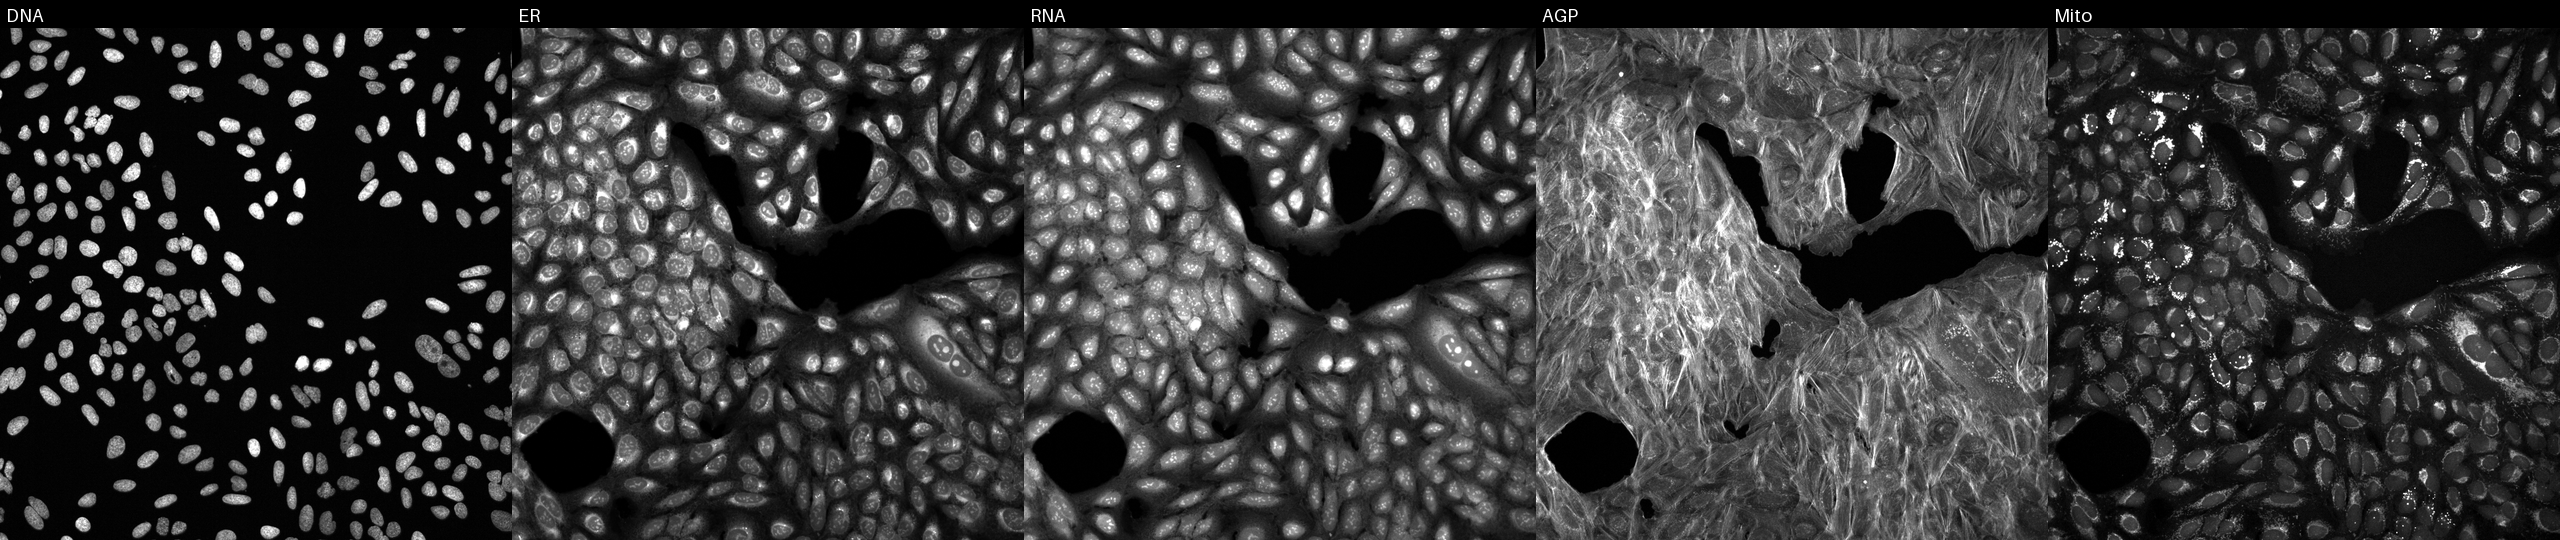
High-content fluorescence microscopy (Cell Painting). Cell line: U2OS. Perturbation: exposed to a small-molecule compound (InChIKey IZKUCXTZJHMHQR-UHFFFAOYSA-N). The five panels, left to right, show DNA, ER, RNA, AGP, and Mito.